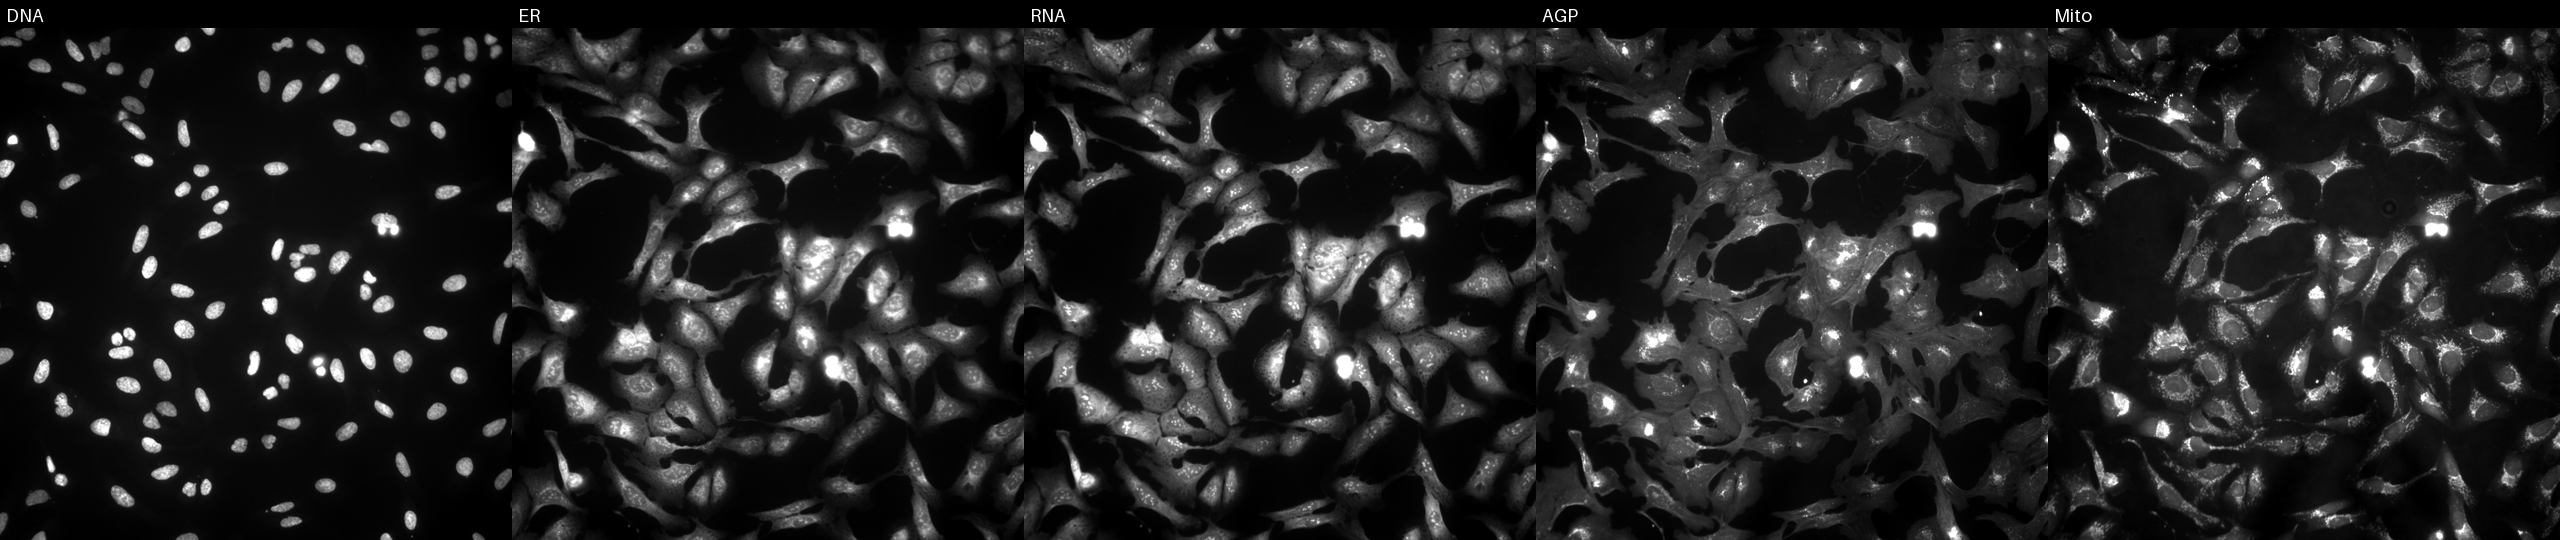
U2OS cells, Cell Painting assay, transduced with an ORF construct for SNX8 (JUMP id JCP2022_907604). Channels (left→right): Hoechst 33342, concanavalin A, SYTO 14, phalloidin and WGA, MitoTracker. Each panel is percentile-stretched 16-bit fluorescence.